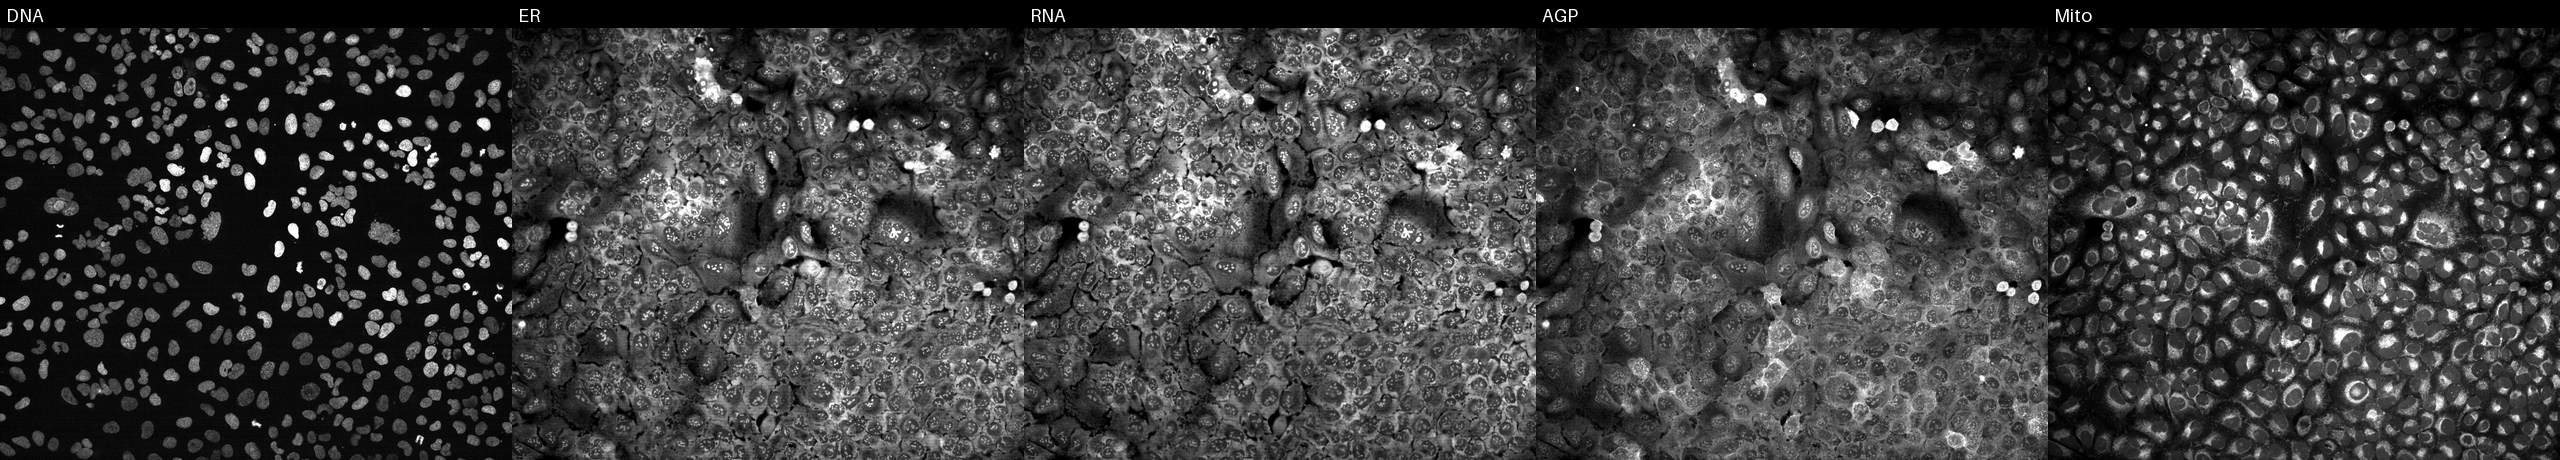
High-content fluorescence microscopy (Cell Painting). Cell line: U2OS. Perturbation: following CRISPR knockout of FGF19 (JUMP id JCP2022_802384). Channels (left→right): DNA, ER, RNA, AGP, and Mito. Source 13, plate CP-CC9-R4-03, well N08.